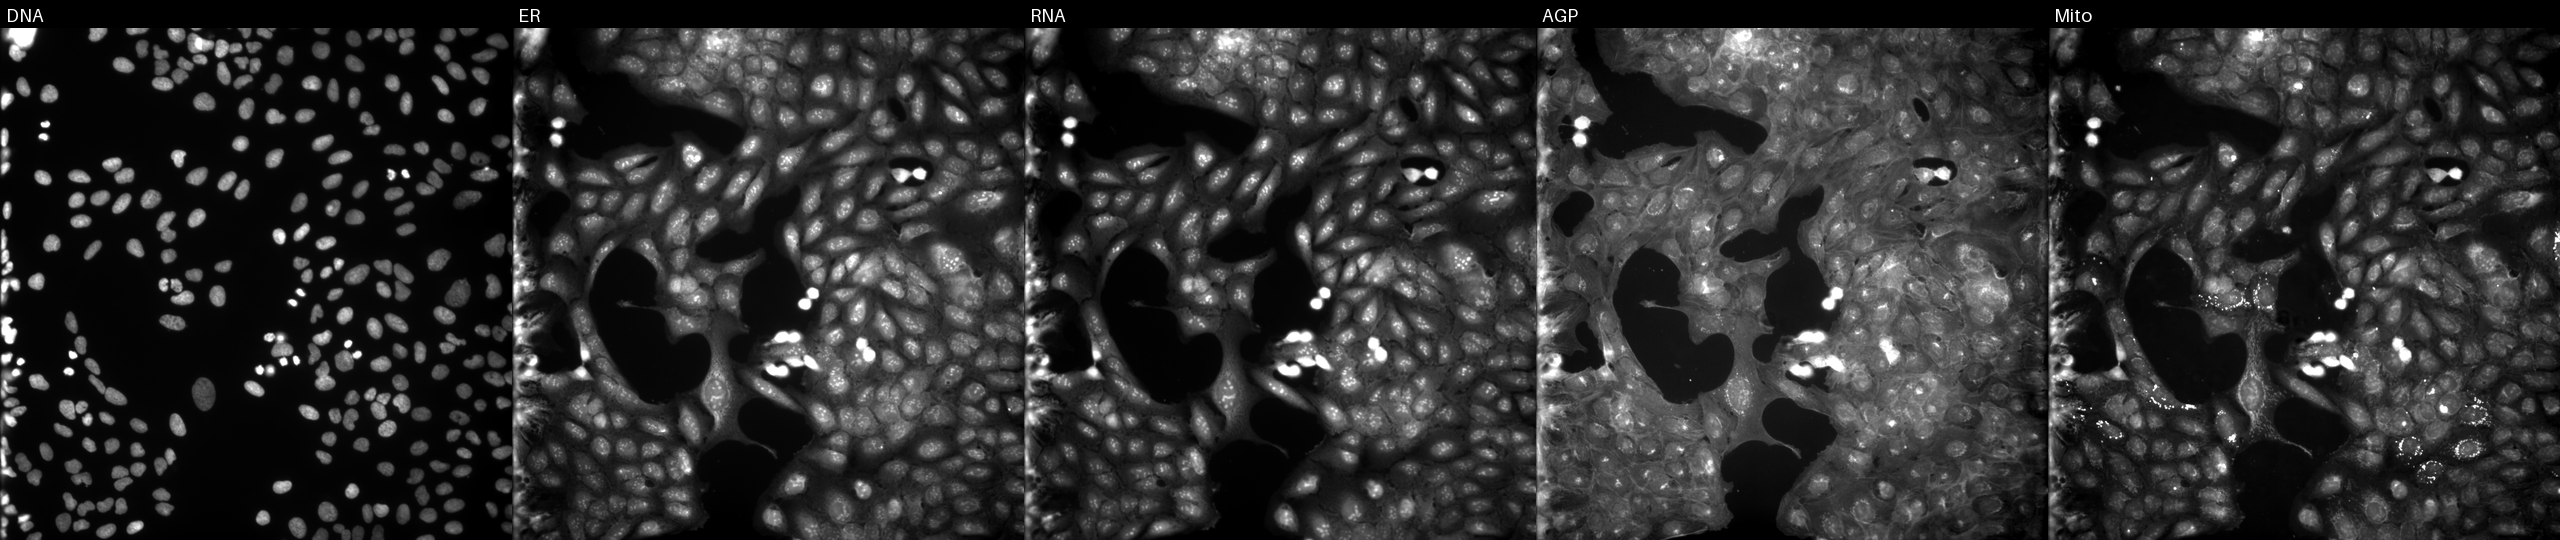
The five panels, left to right, show DNA, ER, RNA, AGP, and Mito. U2OS osteosarcoma cells perturbed with a small-molecule compound (InChIKey KHLVFSROAHCZNK-UHFFFAOYSA-N). Cell Painting assay, JUMP-CP dataset.